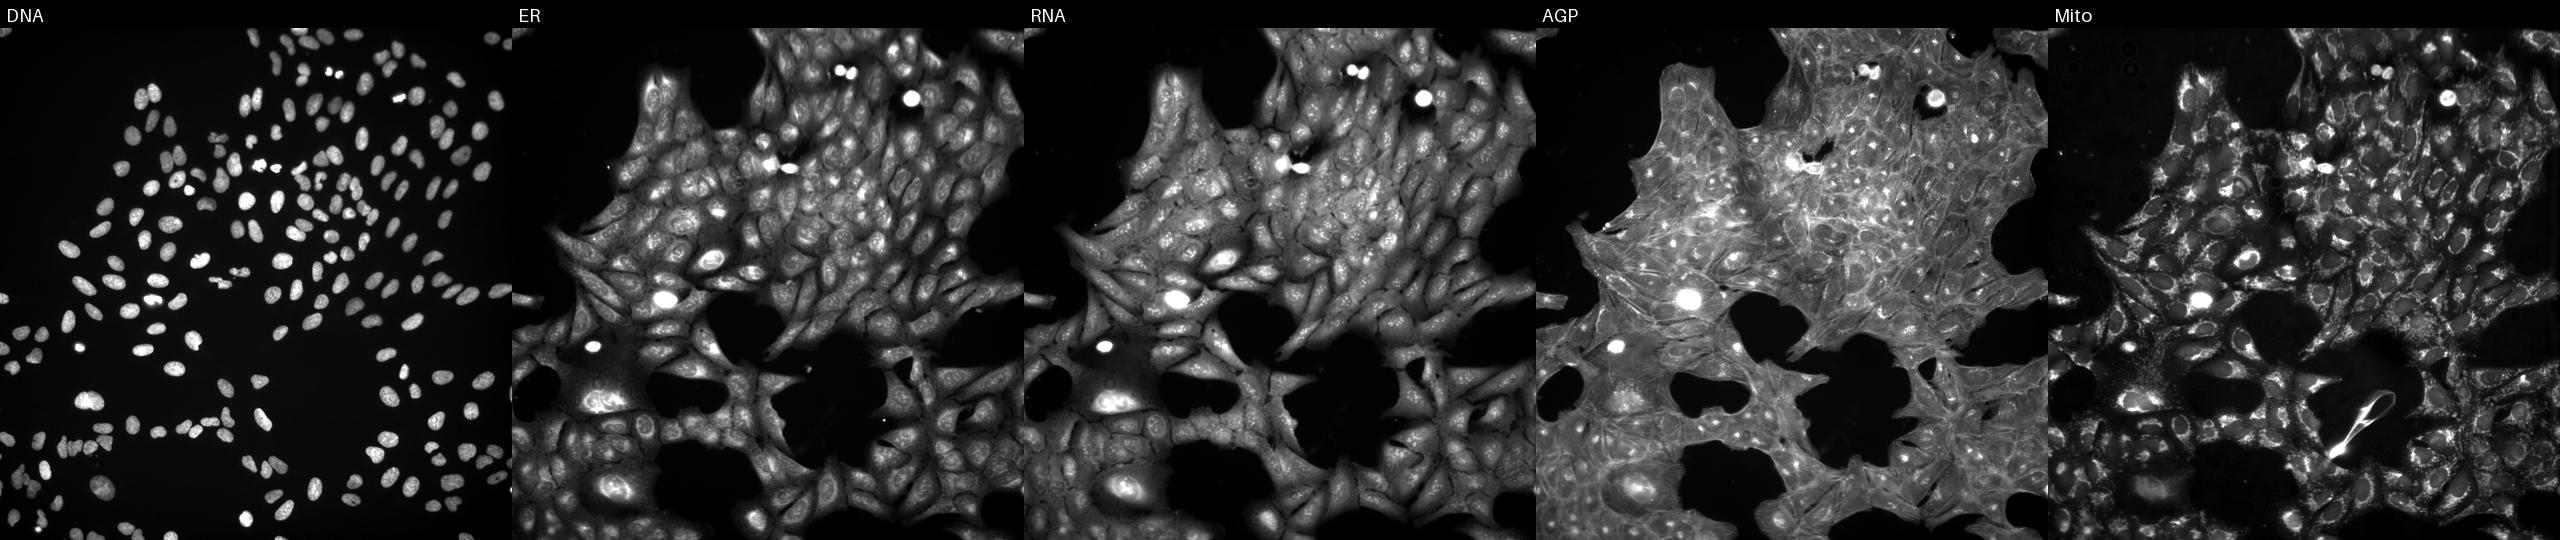
The five panels, left to right, show Hoechst 33342, concanavalin A, SYTO 14, phalloidin and WGA, MitoTracker. U2OS osteosarcoma cells exposed to a small-molecule compound (InChIKey DJKJVWJQAVGLHJ-UHFFFAOYSA-N) (JUMP id JCP2022_016288). Cell Painting assay, JUMP-CP dataset. Source 3, plate JCPQC053, well A11.